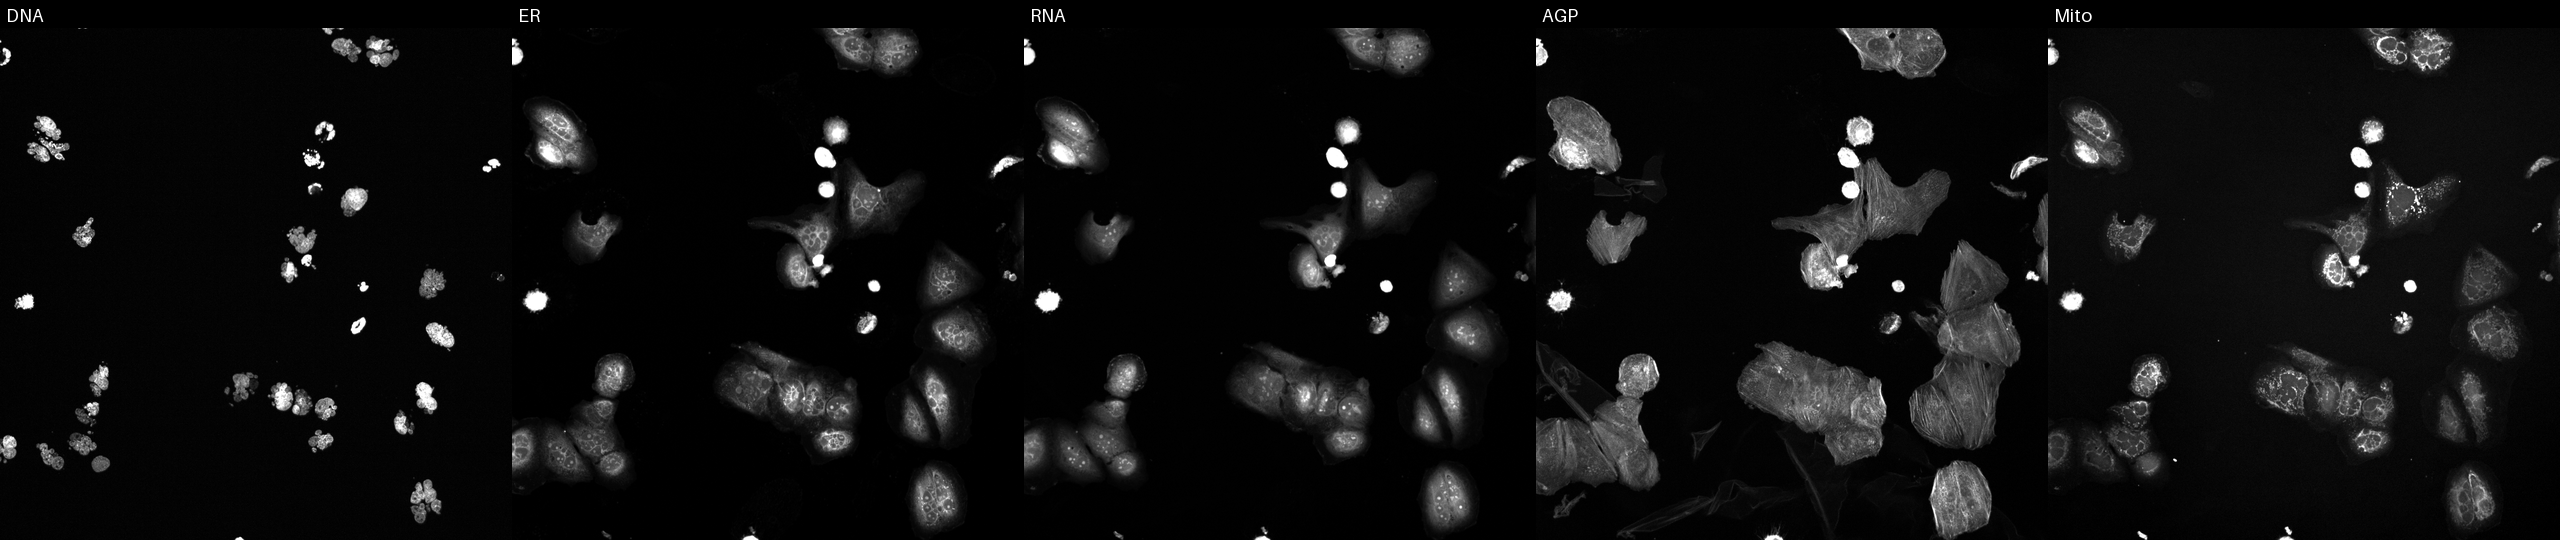
This image strip shows the five Cell Painting channels for a single field of U2OS cells perturbed with a small-molecule compound (InChIKey FABUFPQFXZVHFB-UHFFFAOYSA-N) [SMILES: CC(=Cc1csc(C)n1)C1CC2OC2(C)CCCC(C)C(O)C(C)C(=O)C(C)(C)C(O)CC(=O)N1] (JUMP id JCP2022_019314). Channels (left→right): Hoechst 33342, concanavalin A, SYTO 14, phalloidin and WGA, MitoTracker.